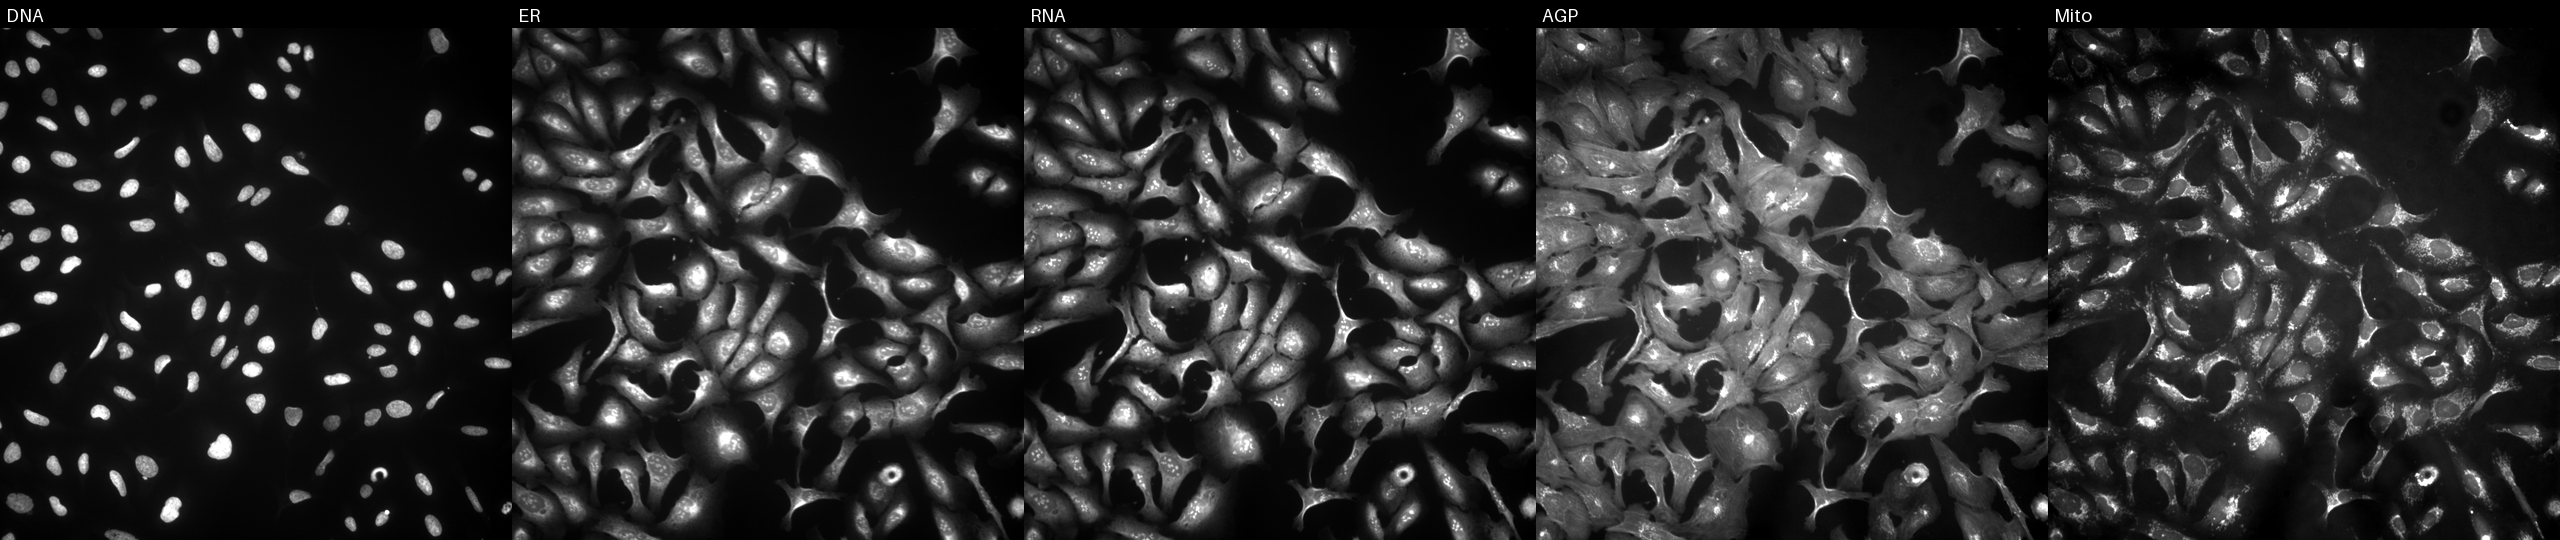
JUMP Cell Painting — ORF plate. U2OS cells transduced with an ORF construct for CBY2 (JUMP id JCP2022_912497). The five panels, left to right, show DNA, ER, RNA, AGP, and Mito. Source 4, plate BR00123506, well F12.